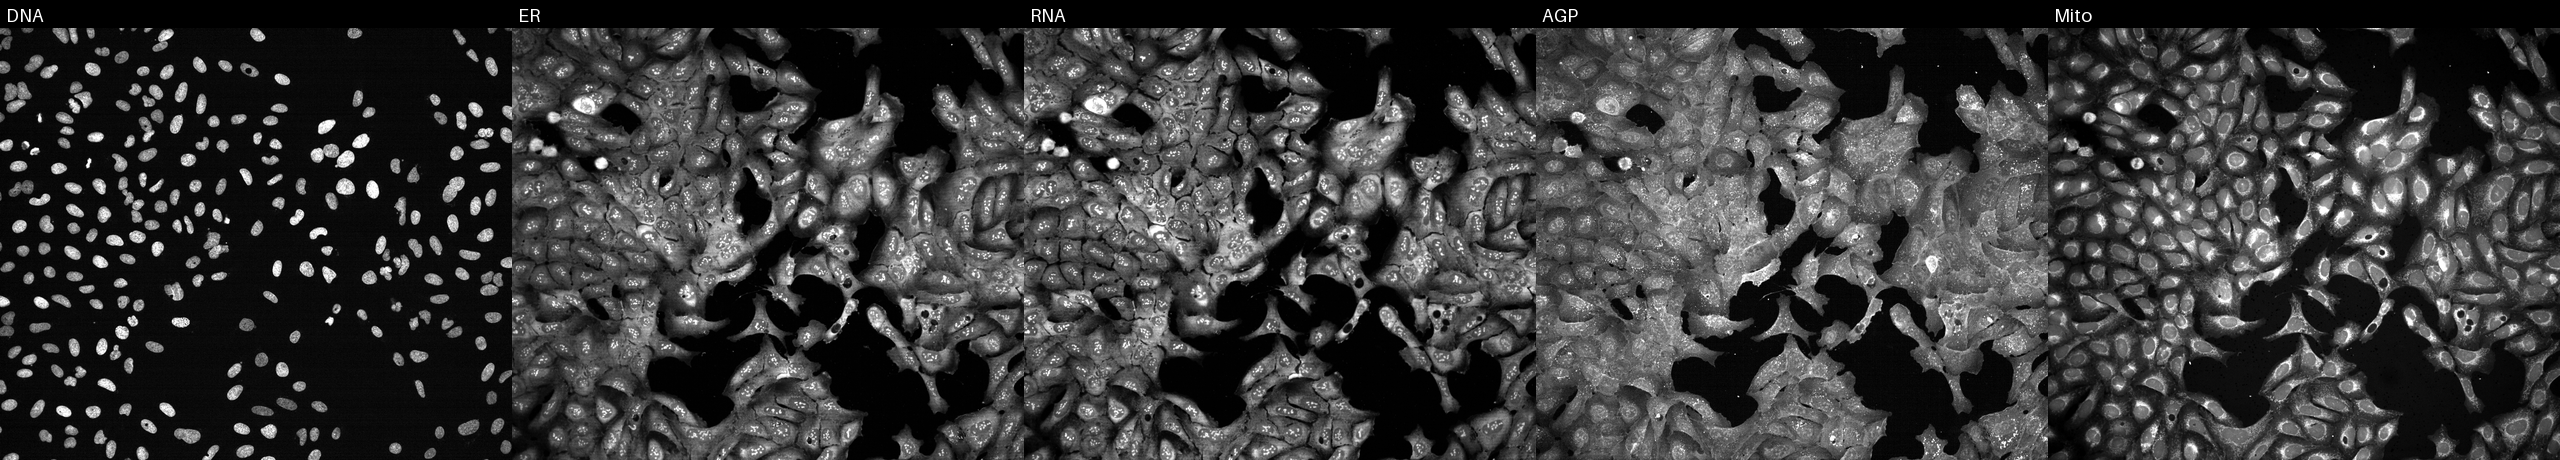
This image strip shows the five Cell Painting channels for a single field of U2OS cells CRISPR-edited to disrupt ST8SIA5. From left to right: DNA, ER, RNA, AGP, and Mito. Source 13, plate CP-CC9-R5-01, well J14.